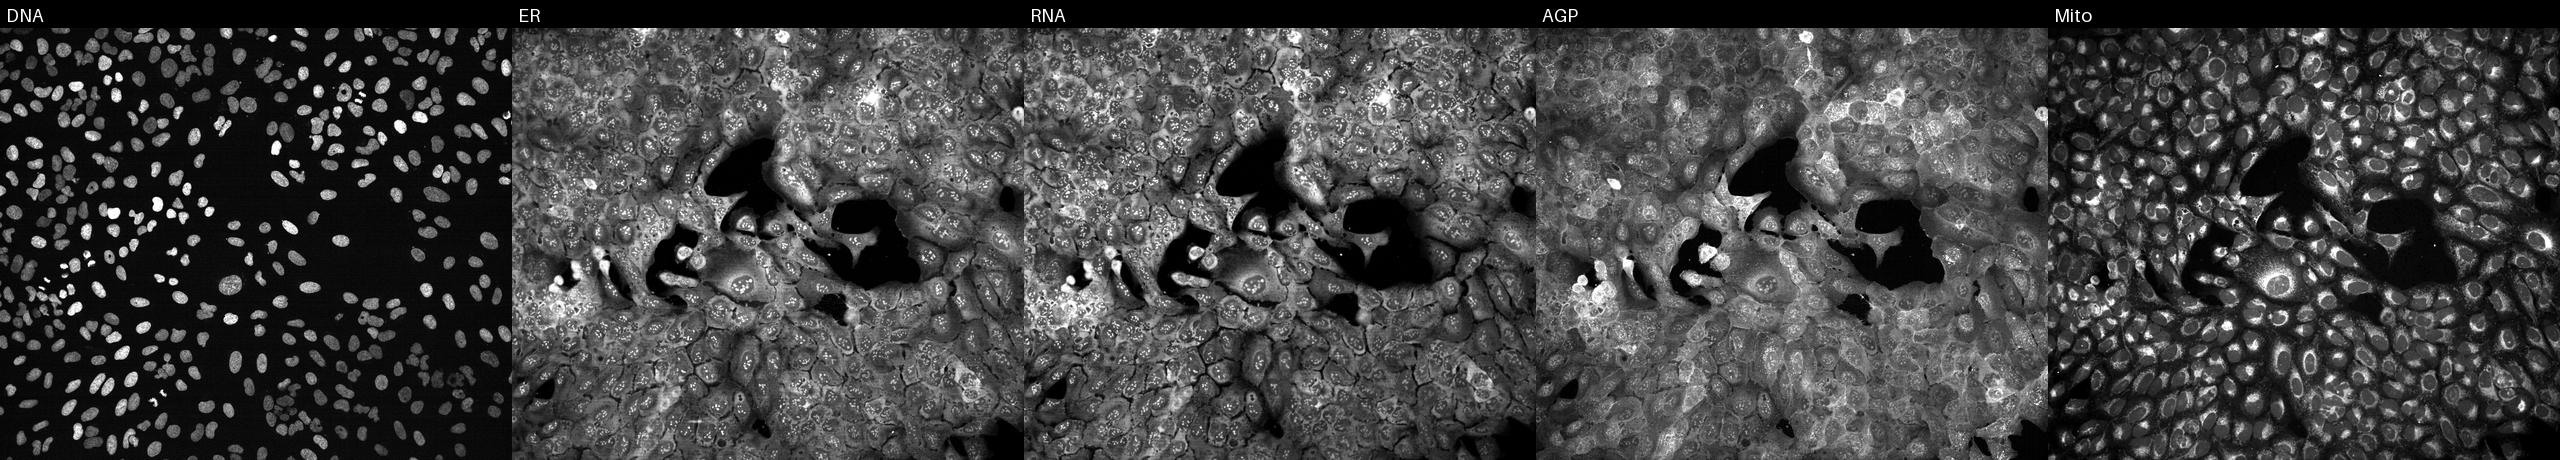
This image strip shows the five Cell Painting channels for a single field of U2OS cells with FA2H knocked out by CRISPR (JUMP id JCP2022_802242). Panels show, left to right, Hoechst 33342, concanavalin A, SYTO 14, phalloidin and WGA, MitoTracker. Source 13, plate CP-CC9-R4-04, well N19.